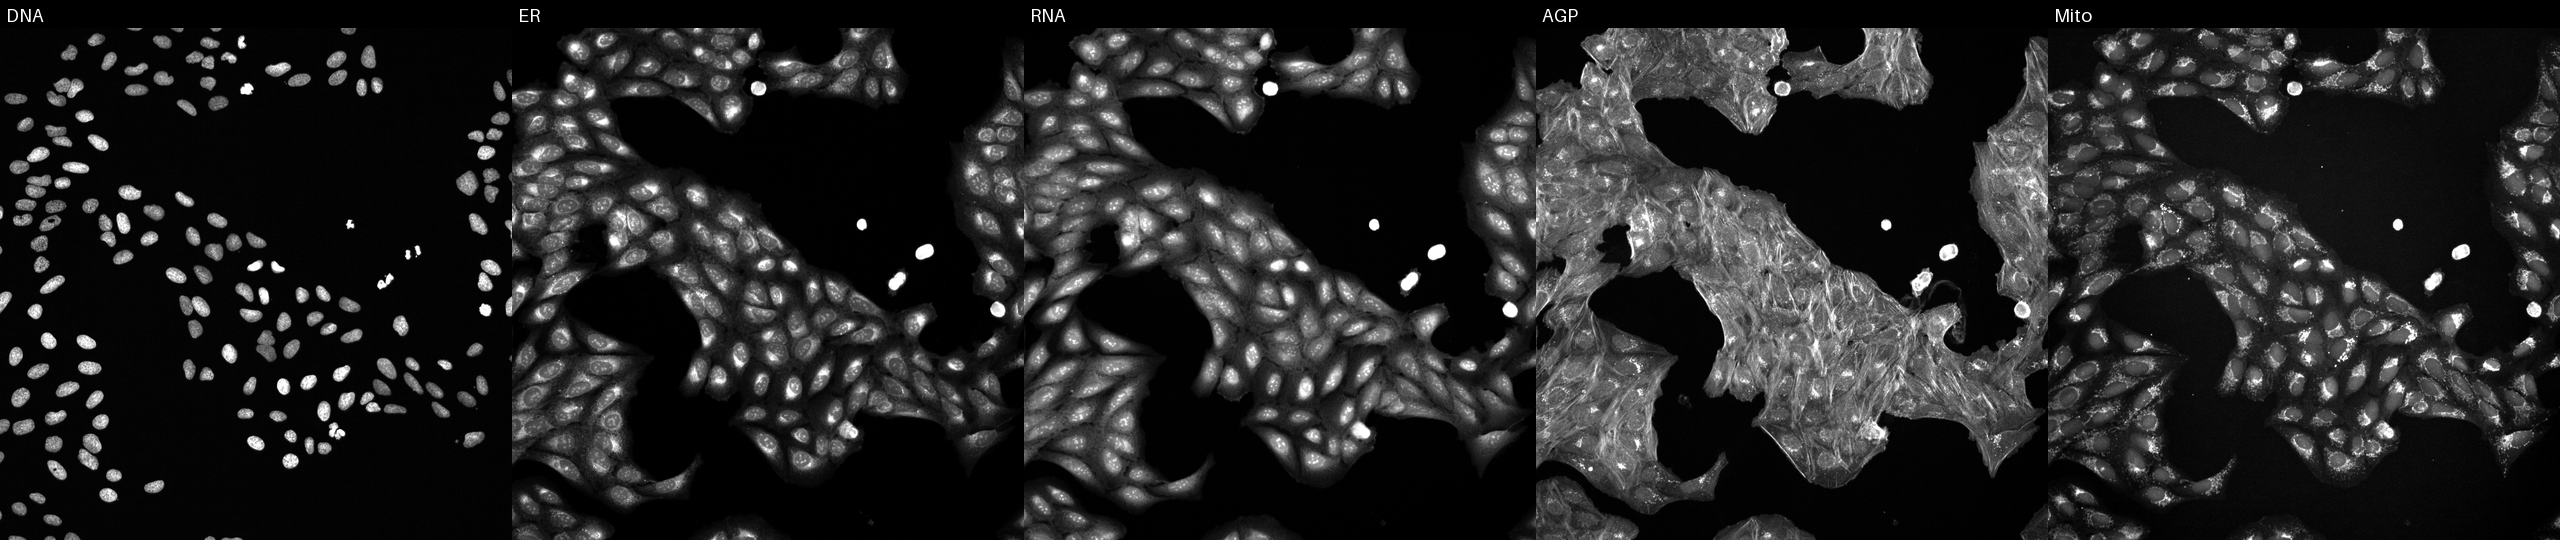
Five-channel Cell Painting image of U2OS cells treated with a small-molecule compound. Channels (left→right): DNA, ER, RNA, AGP, and Mito.